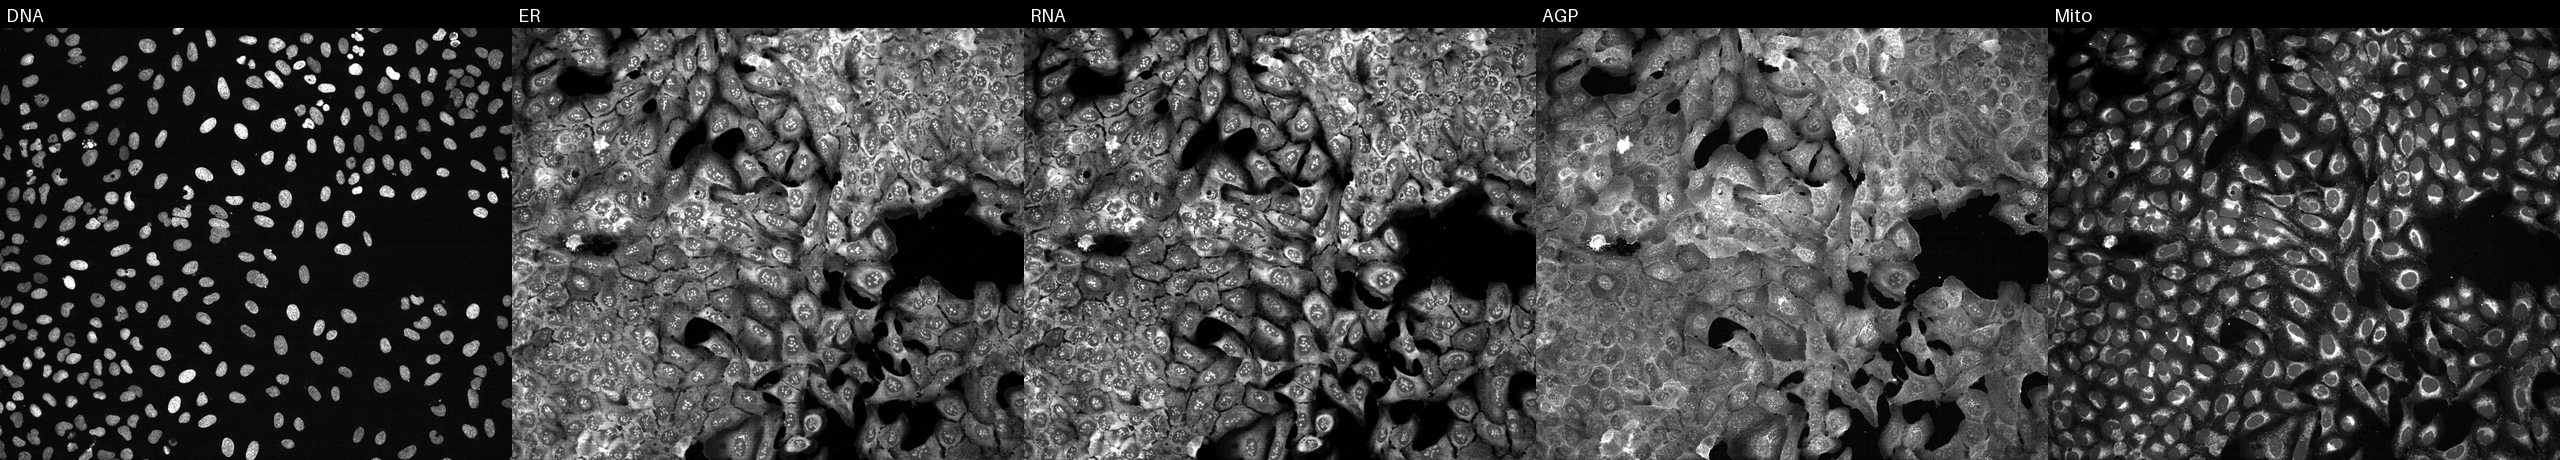
This image strip shows the five Cell Painting channels for a single field of U2OS cells with DGAT2 knocked out by CRISPR (JUMP id JCP2022_801769). From left to right: Hoechst 33342, concanavalin A, SYTO 14, phalloidin and WGA, MitoTracker.